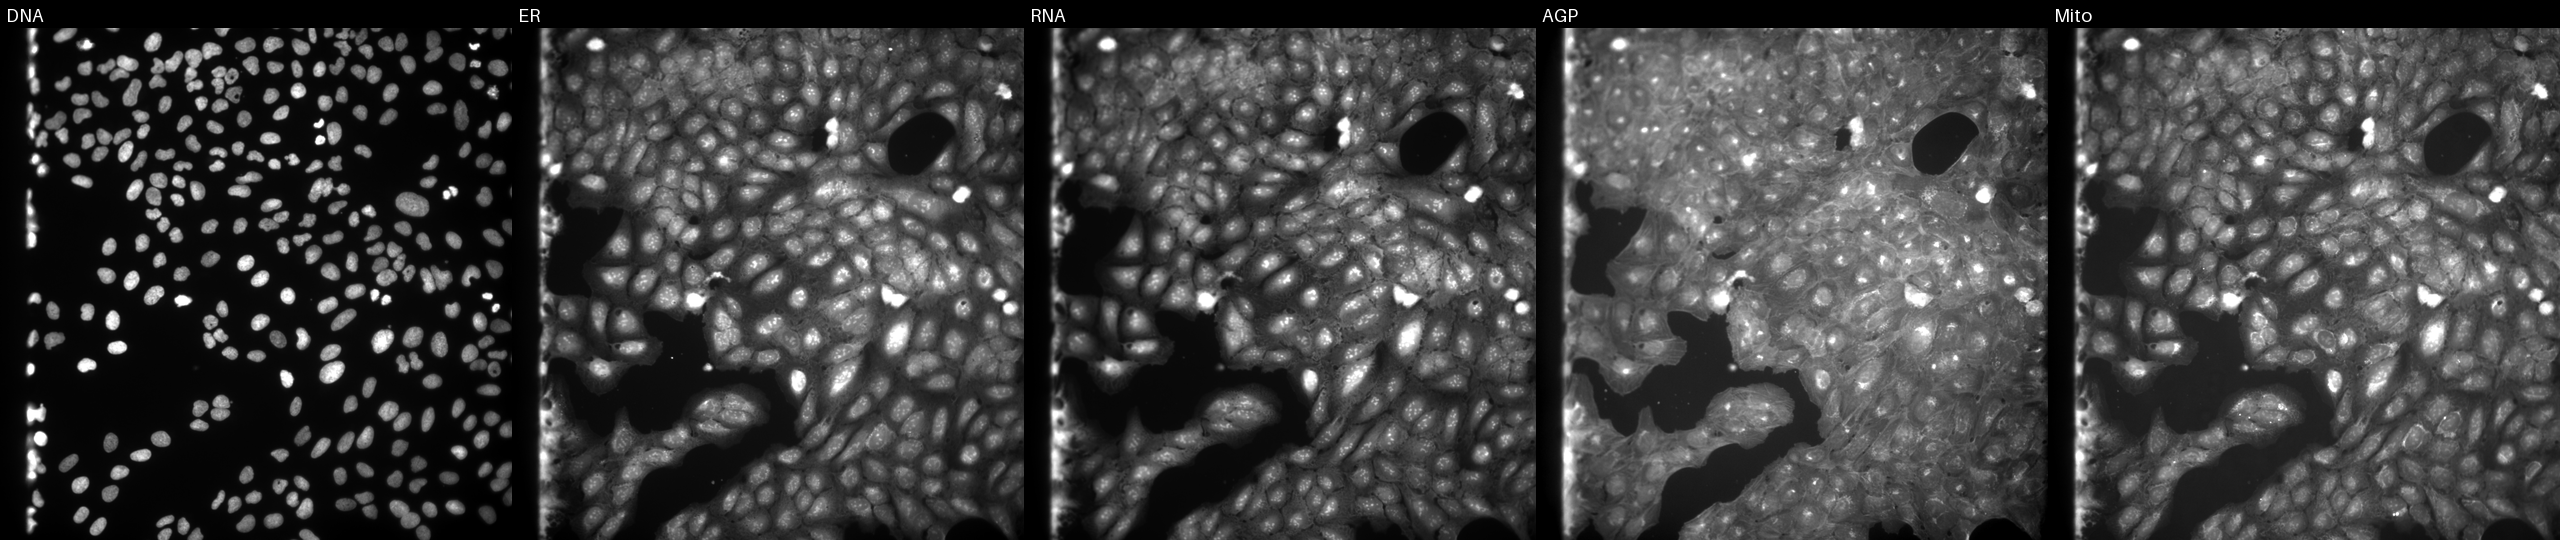
High-content fluorescence microscopy (Cell Painting). Cell line: U2OS. Perturbation: exposed to a small-molecule compound (InChIKey LCGVYGLDLGTJAP-UHFFFAOYSA-N) (JUMP id JCP2022_048518). From left to right: Hoechst 33342, concanavalin A, SYTO 14, phalloidin and WGA, MitoTracker. Source 9, plate GR00003381, well C05.